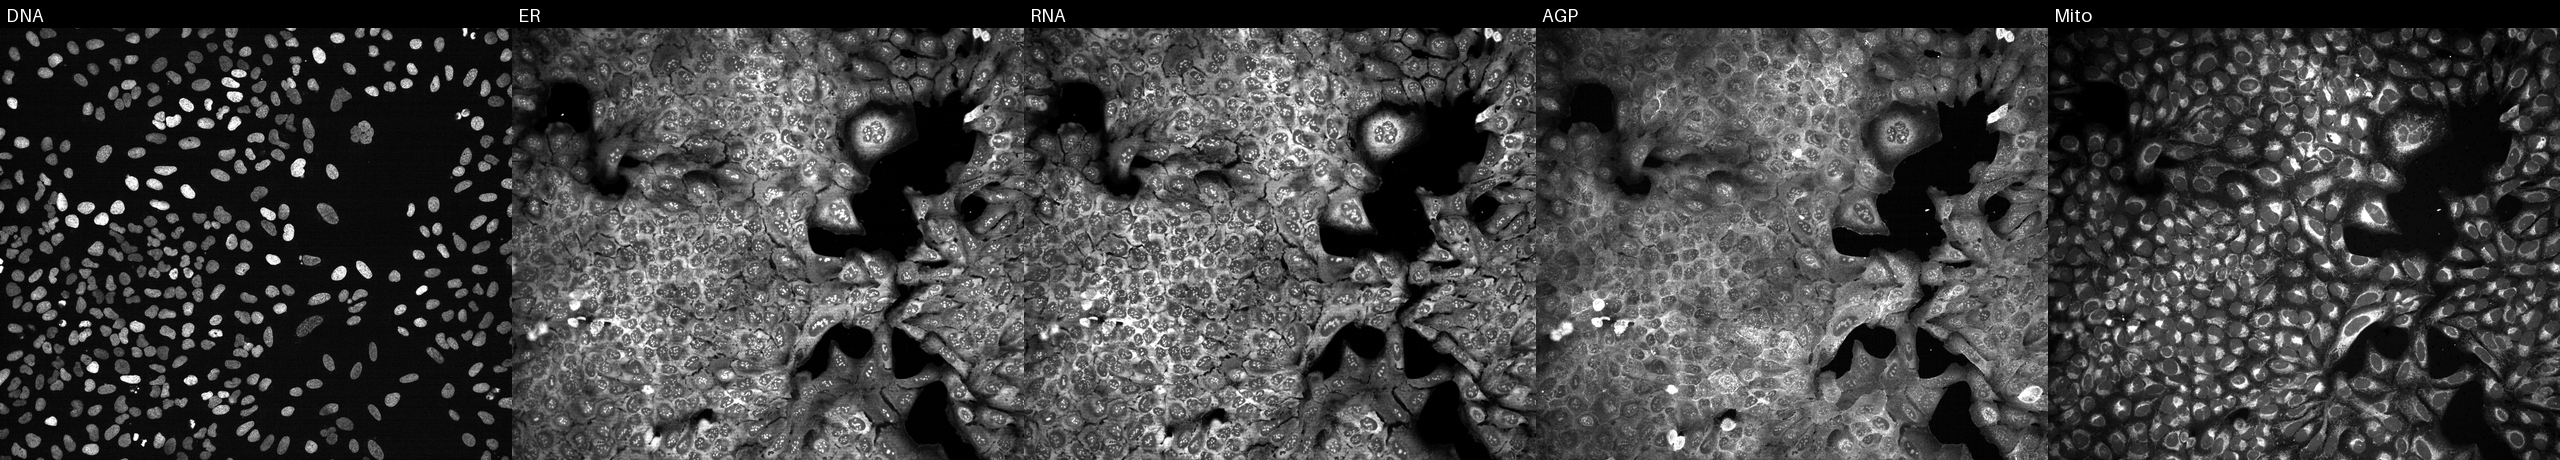
Five-channel Cell Painting image of U2OS cells following CRISPR knockout of OAS1. Channels (left→right): DNA, ER, RNA, AGP, and Mito.